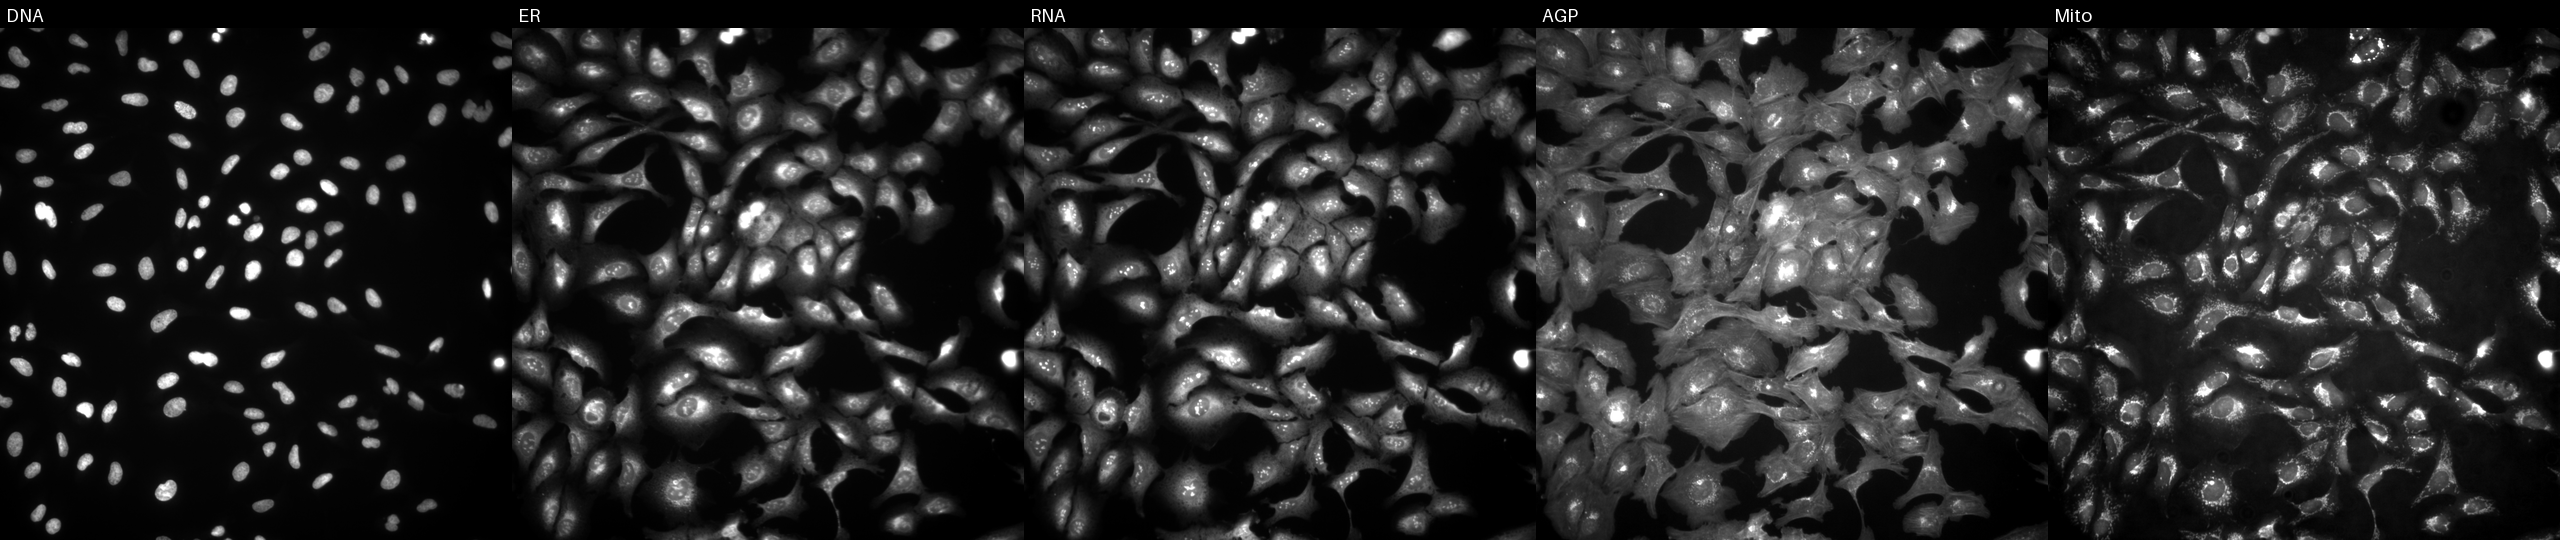
Panels show, left to right, DNA (nuclei); ER (endoplasmic reticulum); RNA (nucleoli and cytoplasmic RNA); AGP (actin cytoskeleton, Golgi, and plasma membrane); Mito (mitochondria). U2OS osteosarcoma cells transduced with an ORF construct for HSD3B7 (JUMP id JCP2022_909759). Cell Painting assay, JUMP-CP dataset.